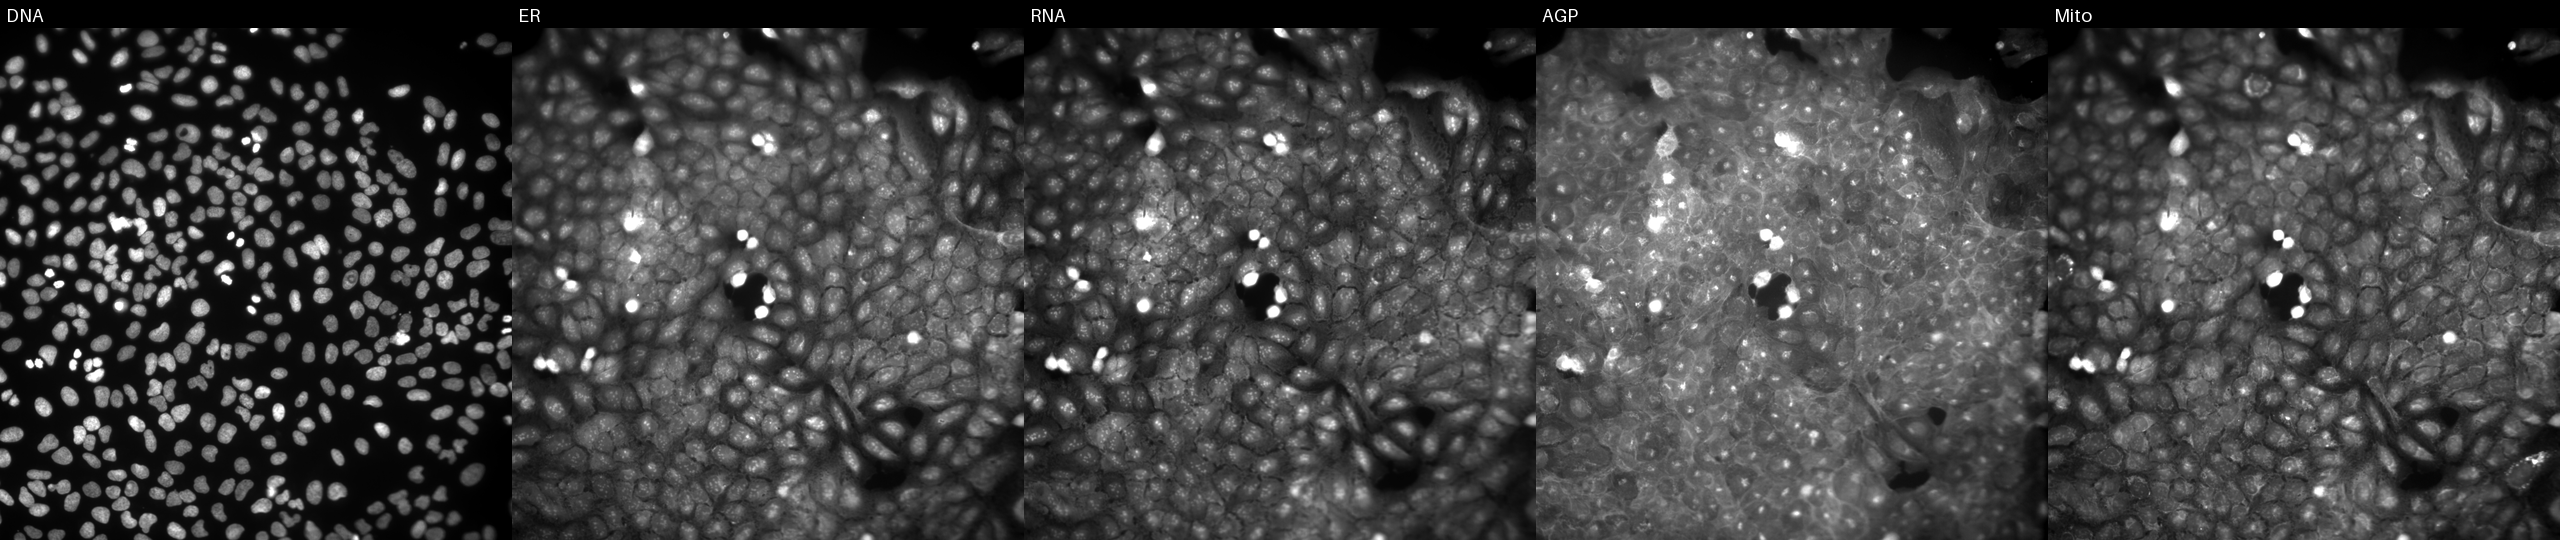
This image strip shows the five Cell Painting channels for a single field of U2OS cells exposed to a small-molecule compound (InChIKey BHOBISIBABIPEN-UHFFFAOYSA-N) (JUMP id JCP2022_006406). Panels show, left to right, DNA (nuclei); ER (endoplasmic reticulum); RNA (nucleoli and cytoplasmic RNA); AGP (actin cytoskeleton, Golgi, and plasma membrane); Mito (mitochondria). Source 9, plate GR00003382, well AD40.